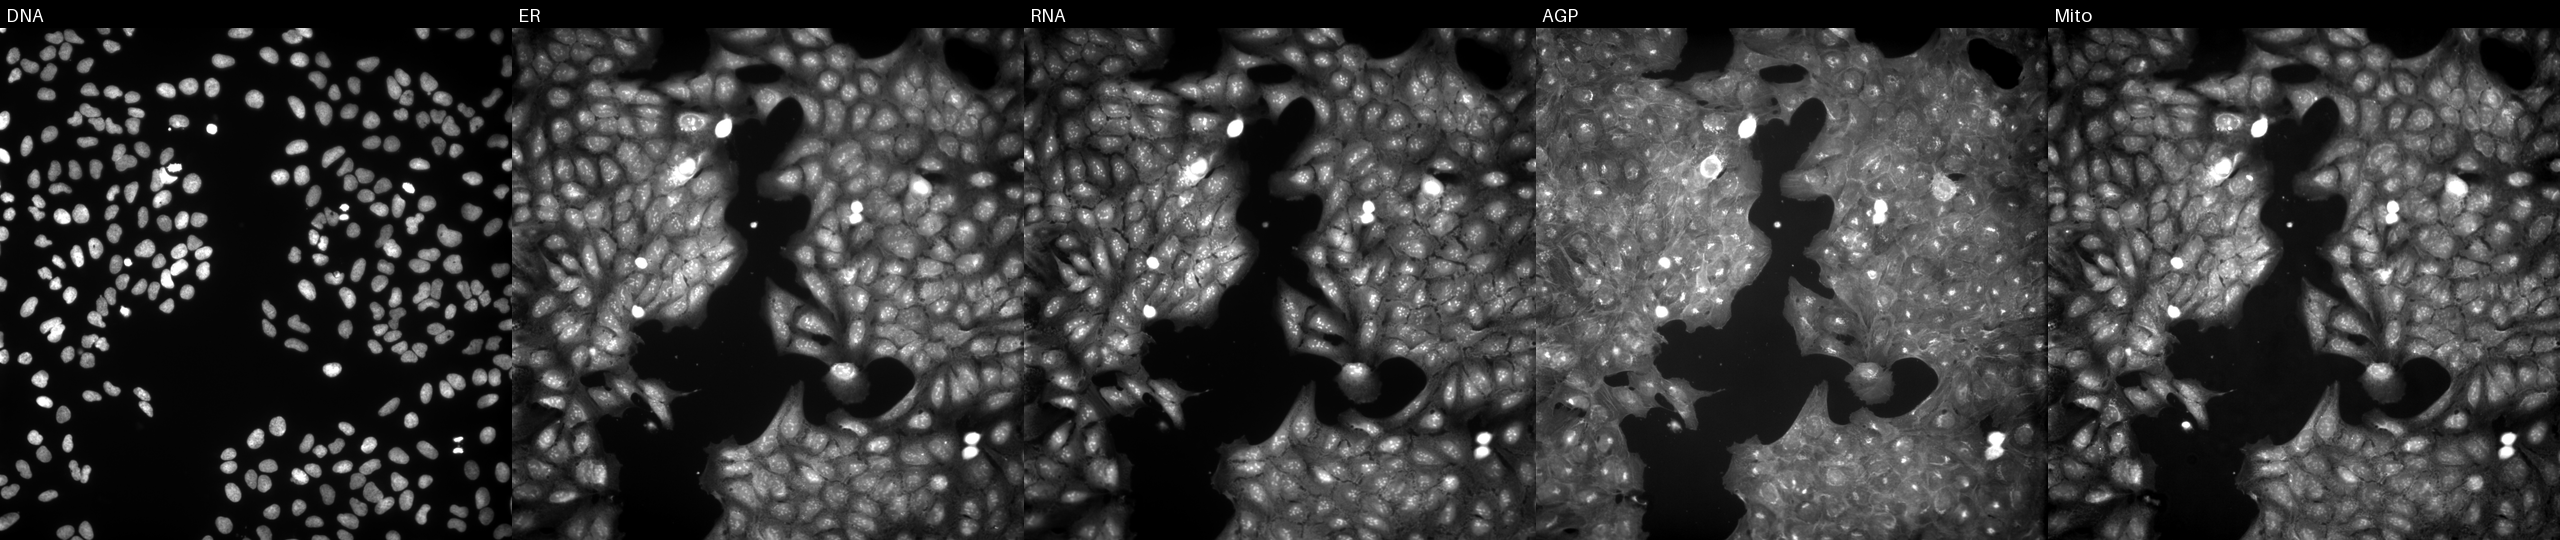
Panels show, left to right, DNA, ER, RNA, AGP, and Mito. U2OS osteosarcoma cells perturbed with a small-molecule compound (InChIKey BIGNVHWTMKJIKT-UHFFFAOYSA-N) [SMILES: COc1ccc2c(c1OC)C(=O)N(c1cccc(C)c1)C2]. Cell Painting assay, JUMP-CP dataset. Source 9, plate GR00003381, well V18.